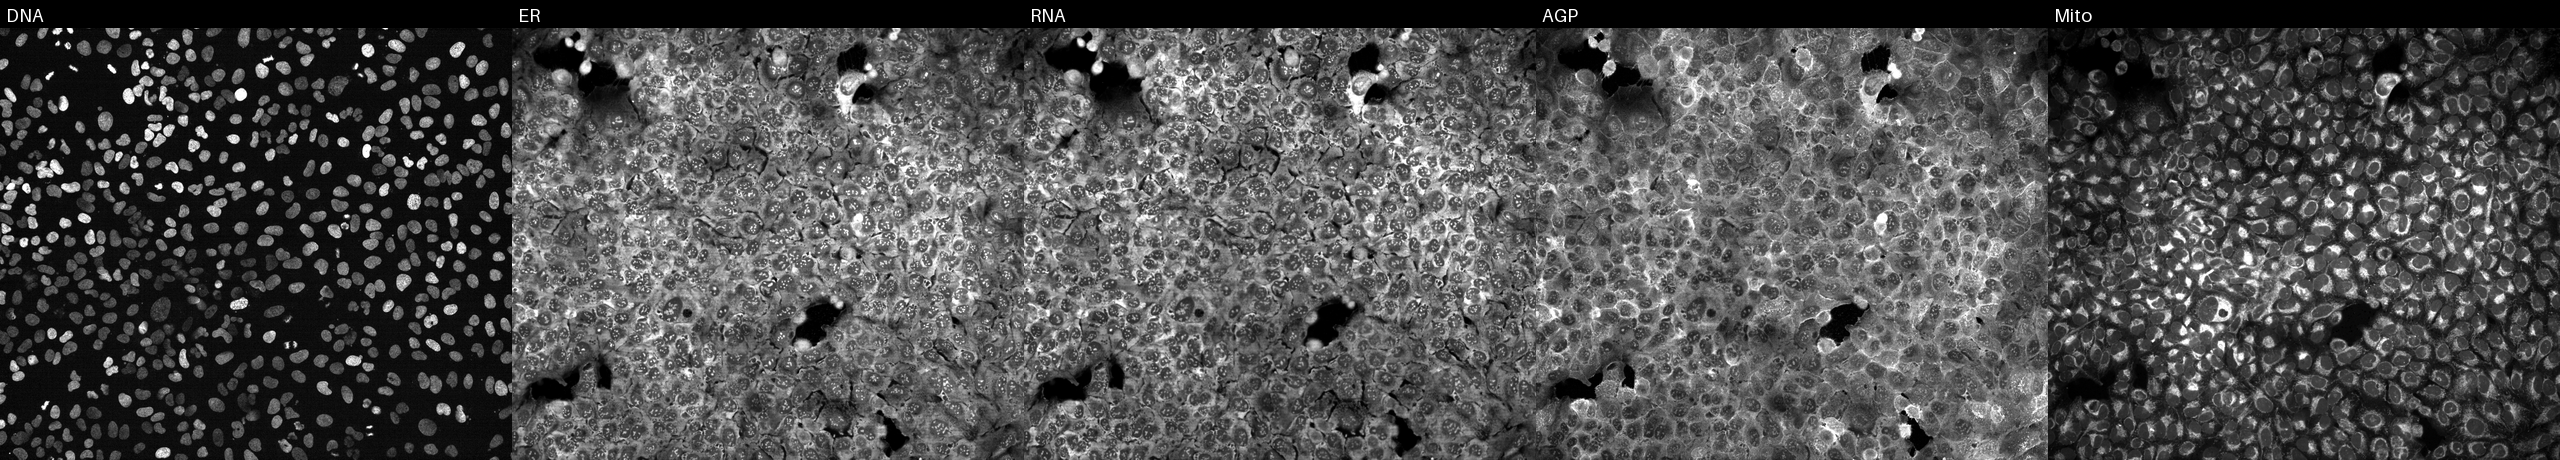
U2OS cells, Cell Painting assay, with DOHH knocked out by CRISPR. From left to right: DNA (nuclei); ER (endoplasmic reticulum); RNA (nucleoli and cytoplasmic RNA); AGP (actin cytoskeleton, Golgi, and plasma membrane); Mito (mitochondria). Each panel is percentile-stretched 16-bit fluorescence.